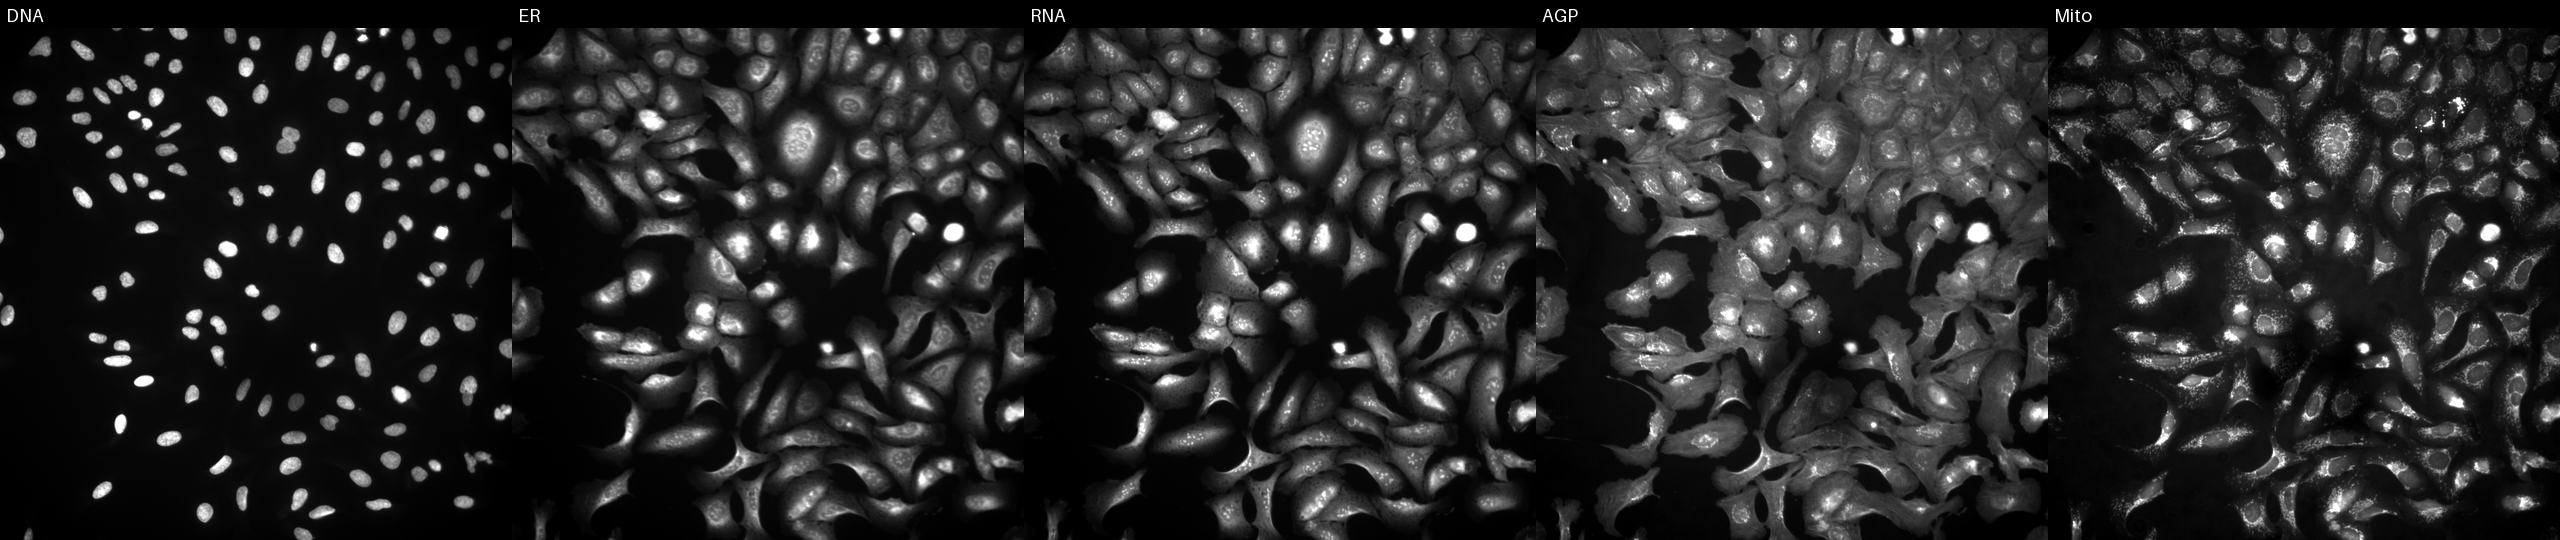
Five-channel Cell Painting image of U2OS cells transduced with an ORF construct for KDELR2 (JUMP id JCP2022_902431). Panels show, left to right, DNA (nuclei); ER (endoplasmic reticulum); RNA (nucleoli and cytoplasmic RNA); AGP (actin cytoskeleton, Golgi, and plasma membrane); Mito (mitochondria). Source 4, plate BR00124790, well F24.